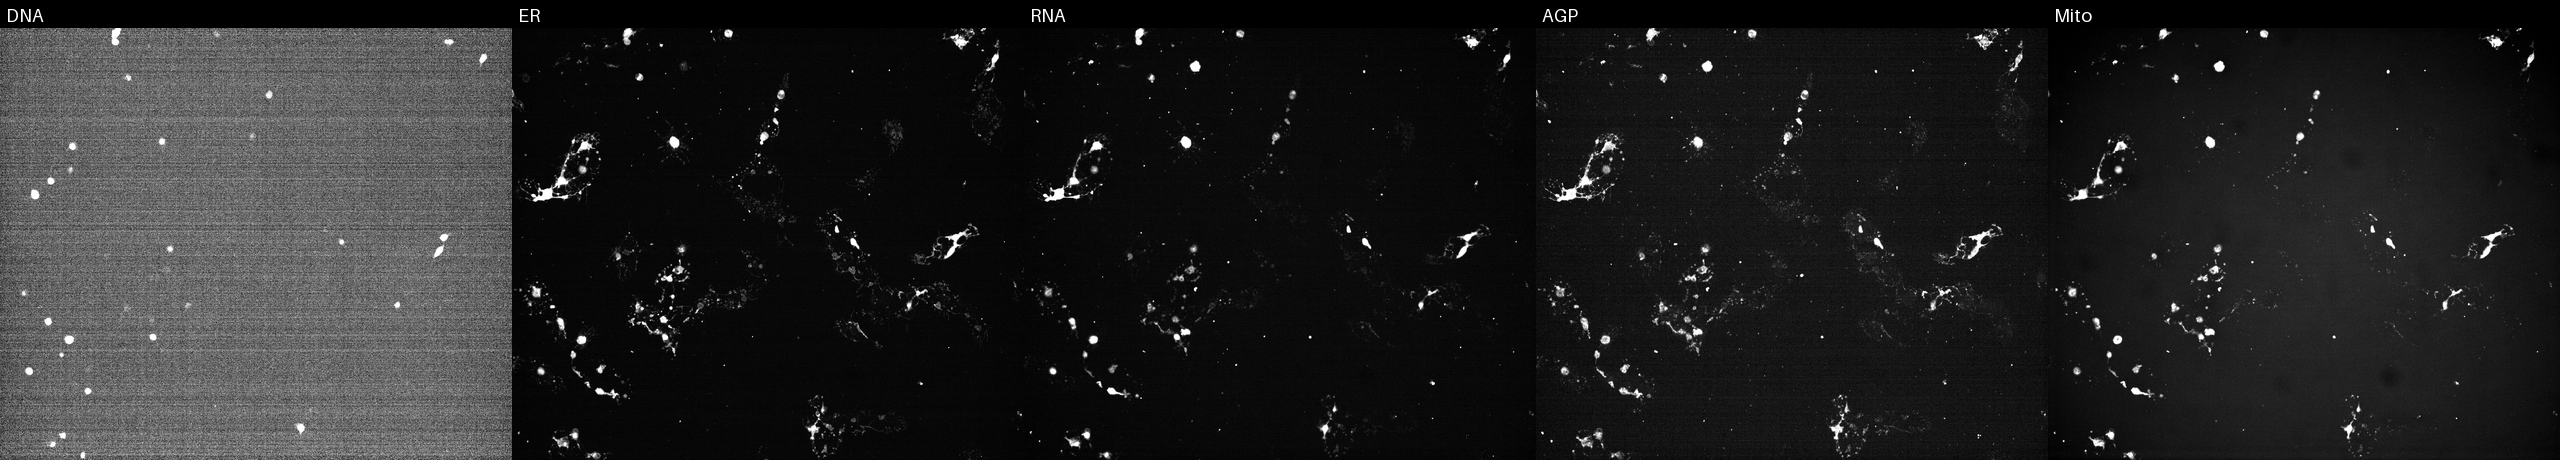
JUMP Cell Painting — TARGET2 plate. U2OS cells exposed to a small-molecule compound (InChIKey PBCZSGKMGDDXIJ-UHFFFAOYSA-N). The five panels, left to right, show Hoechst 33342, concanavalin A, SYTO 14, phalloidin and WGA, MitoTracker. Source 7, plate CP2-SC1-25, well G12.